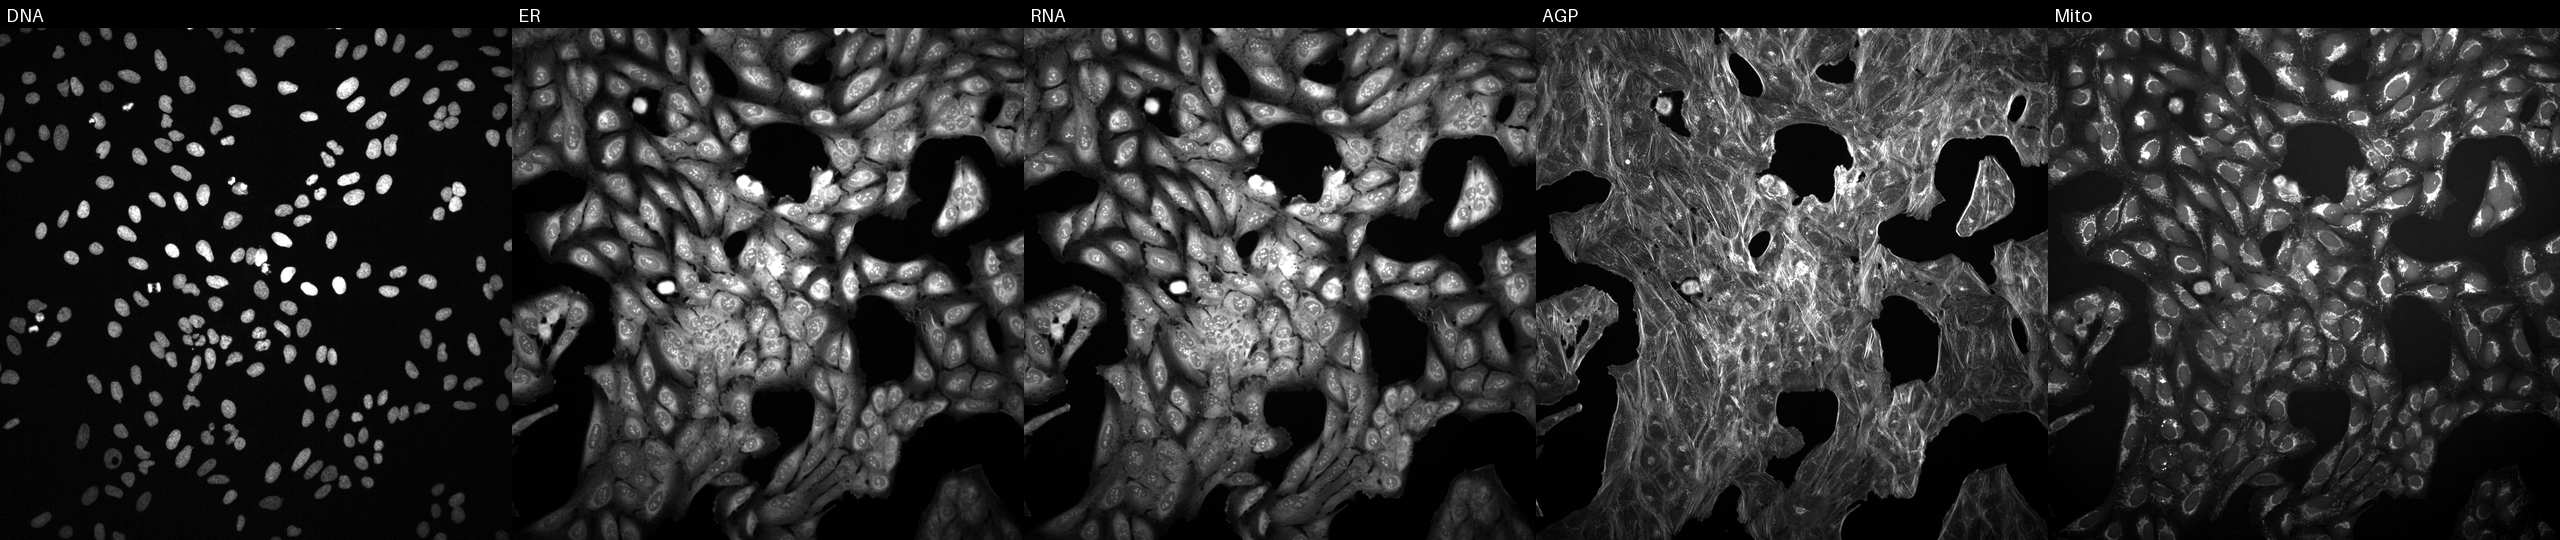
This image strip shows the five Cell Painting channels for a single field of U2OS cells exposed to DMSO alone as a negative control. The five panels, left to right, show DNA, ER, RNA, AGP, and Mito.